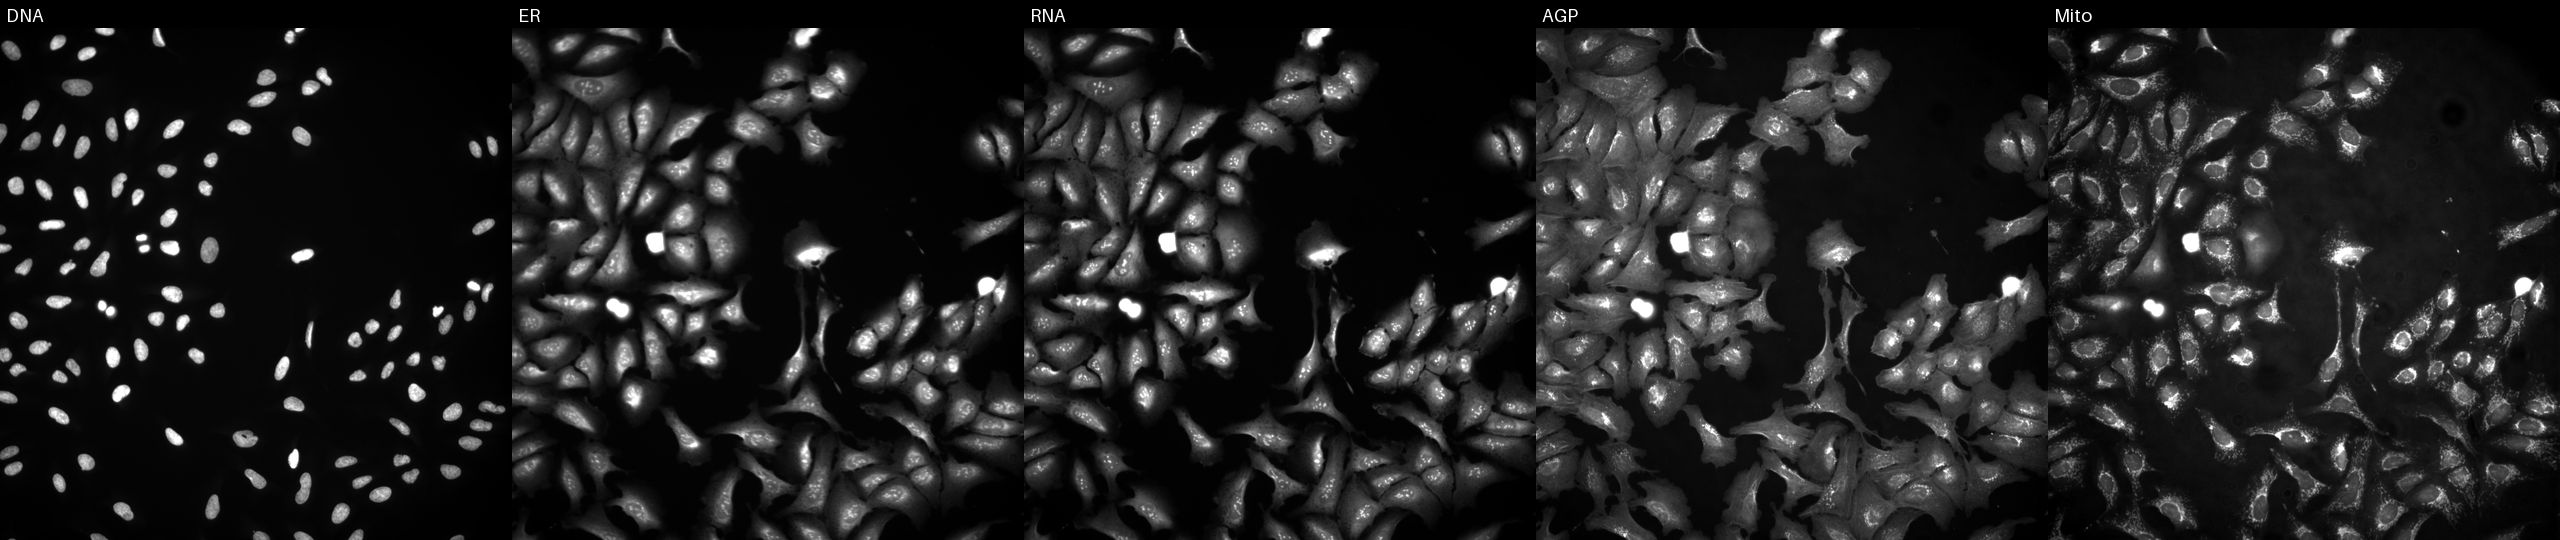
JUMP Cell Painting — ORF plate. U2OS cells expressing BFP (ORF negative control). The five panels, left to right, show DNA (nuclei); ER (endoplasmic reticulum); RNA (nucleoli and cytoplasmic RNA); AGP (actin cytoskeleton, Golgi, and plasma membrane); Mito (mitochondria). Source 4, plate BR00124787, well E05.